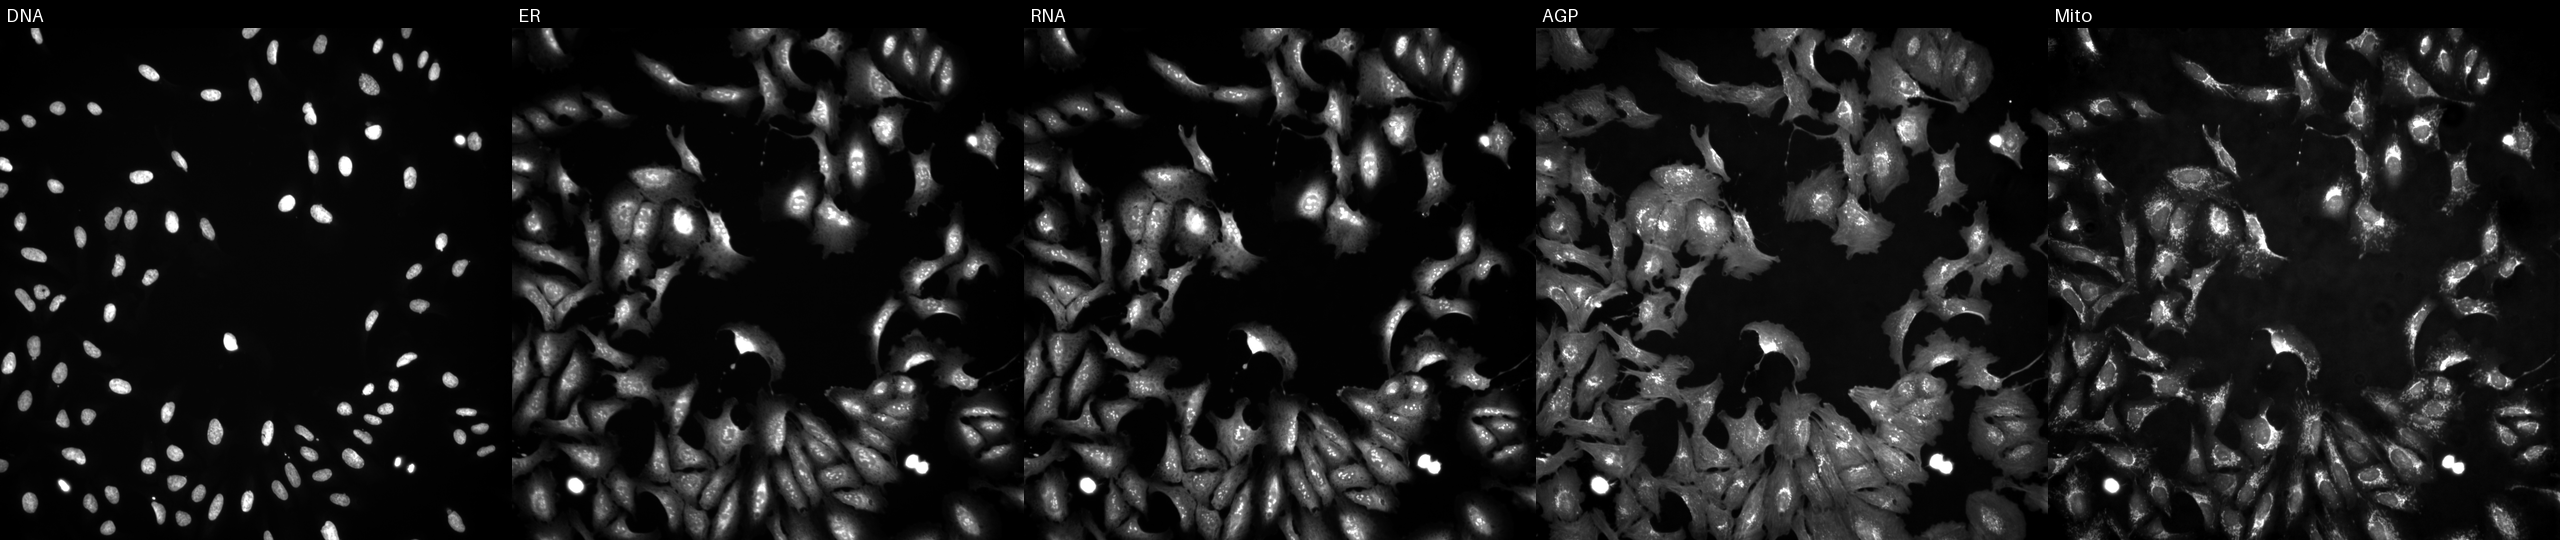
High-content fluorescence microscopy (Cell Painting). Cell line: U2OS. Perturbation: overexpressing NME4 via ORF transduction (JUMP id JCP2022_913743). Panels show, left to right, Hoechst 33342, concanavalin A, SYTO 14, phalloidin and WGA, MitoTracker. Source 4, plate BR00123945, well C03.